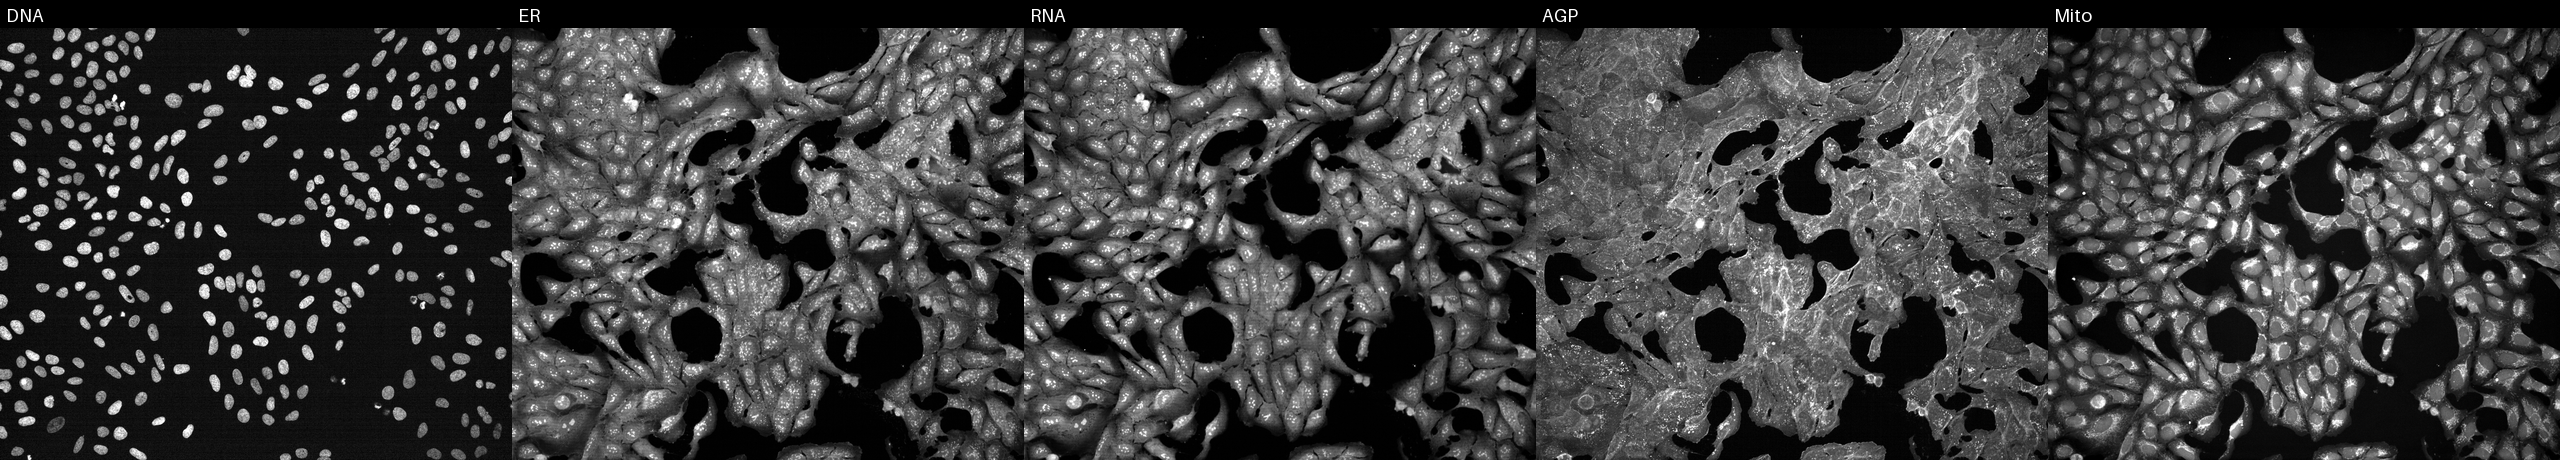
From left to right: DNA (nuclei); ER (endoplasmic reticulum); RNA (nucleoli and cytoplasmic RNA); AGP (actin cytoskeleton, Golgi, and plasma membrane); Mito (mitochondria). U2OS osteosarcoma cells perturbed with a small-molecule compound (InChIKey ZJMDTBBCNMGFMS-UHFFFAOYSA-N) (JUMP id JCP2022_113710). Cell Painting assay, JUMP-CP dataset.